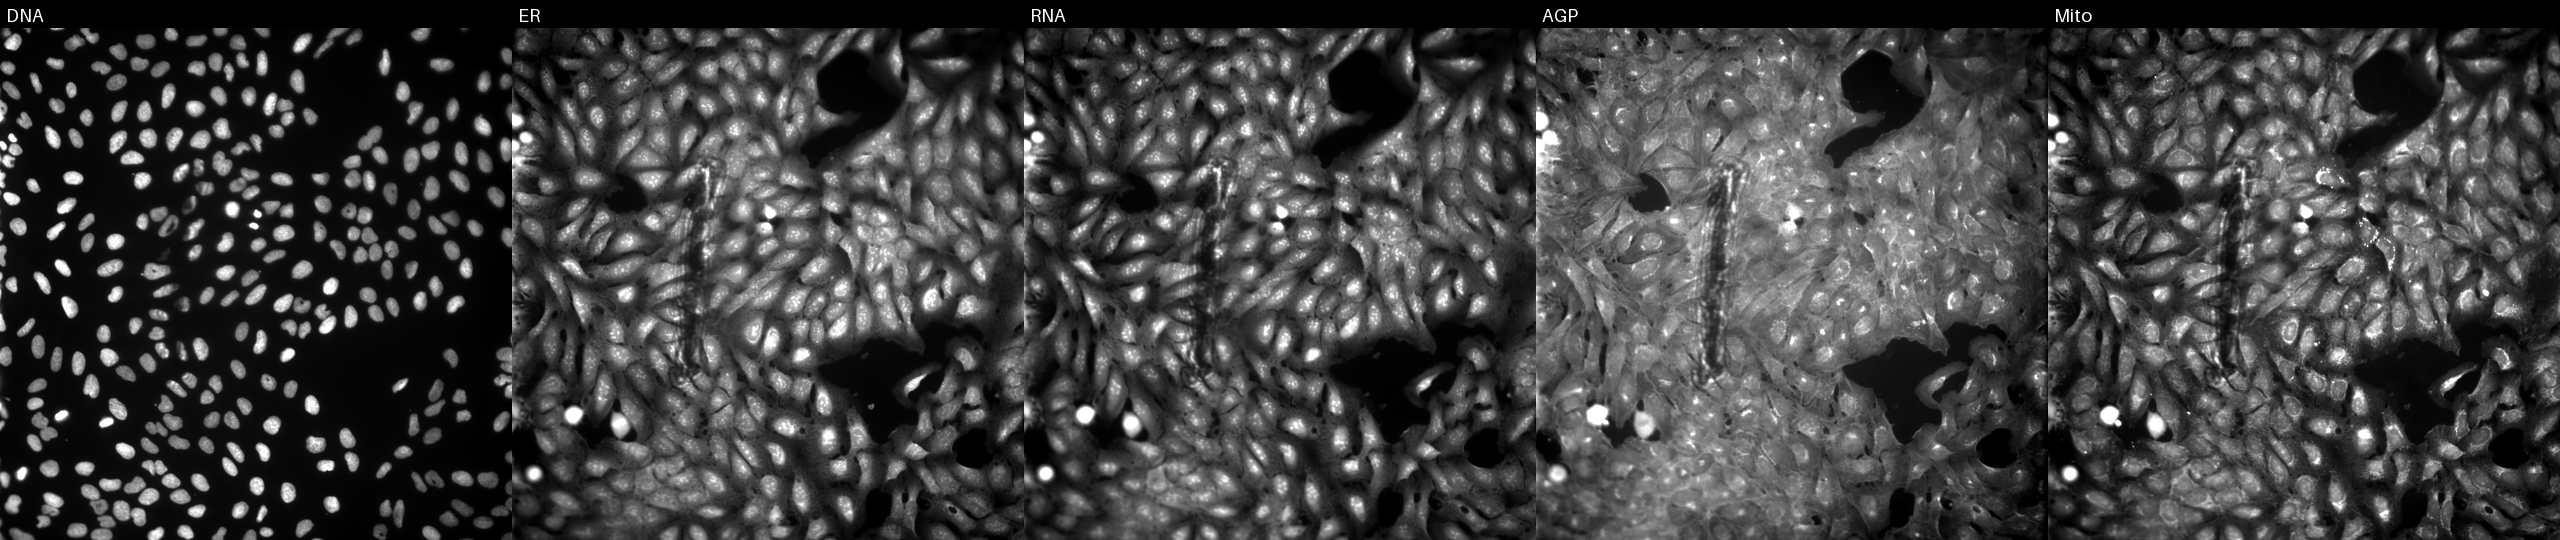
JUMP Cell Painting — COMPOUND plate. U2OS cells perturbed with a small-molecule compound (InChIKey GECYRADSXYZERF-UHFFFAOYSA-N). Channels (left→right): DNA (nuclei); ER (endoplasmic reticulum); RNA (nucleoli and cytoplasmic RNA); AGP (actin cytoskeleton, Golgi, and plasma membrane); Mito (mitochondria).